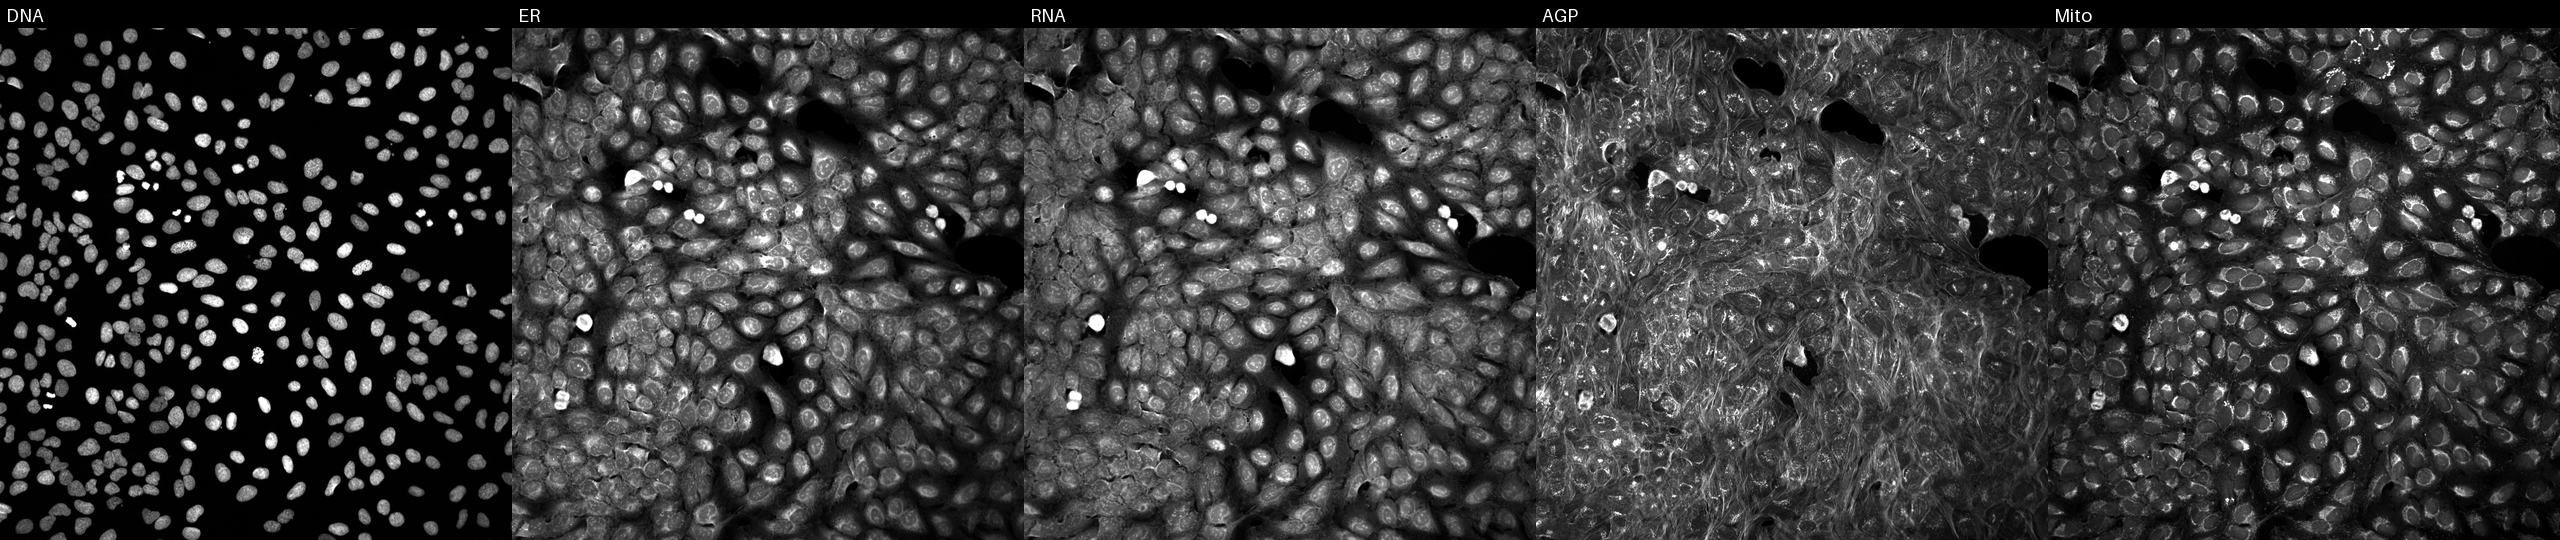
This image strip shows the five Cell Painting channels for a single field of U2OS cells perturbed with a small-molecule compound (InChIKey IYAYHZZWYNXHEQ-UHFFFAOYSA-N) (JUMP id JCP2022_038096). From left to right: DNA, ER, RNA, AGP, and Mito.